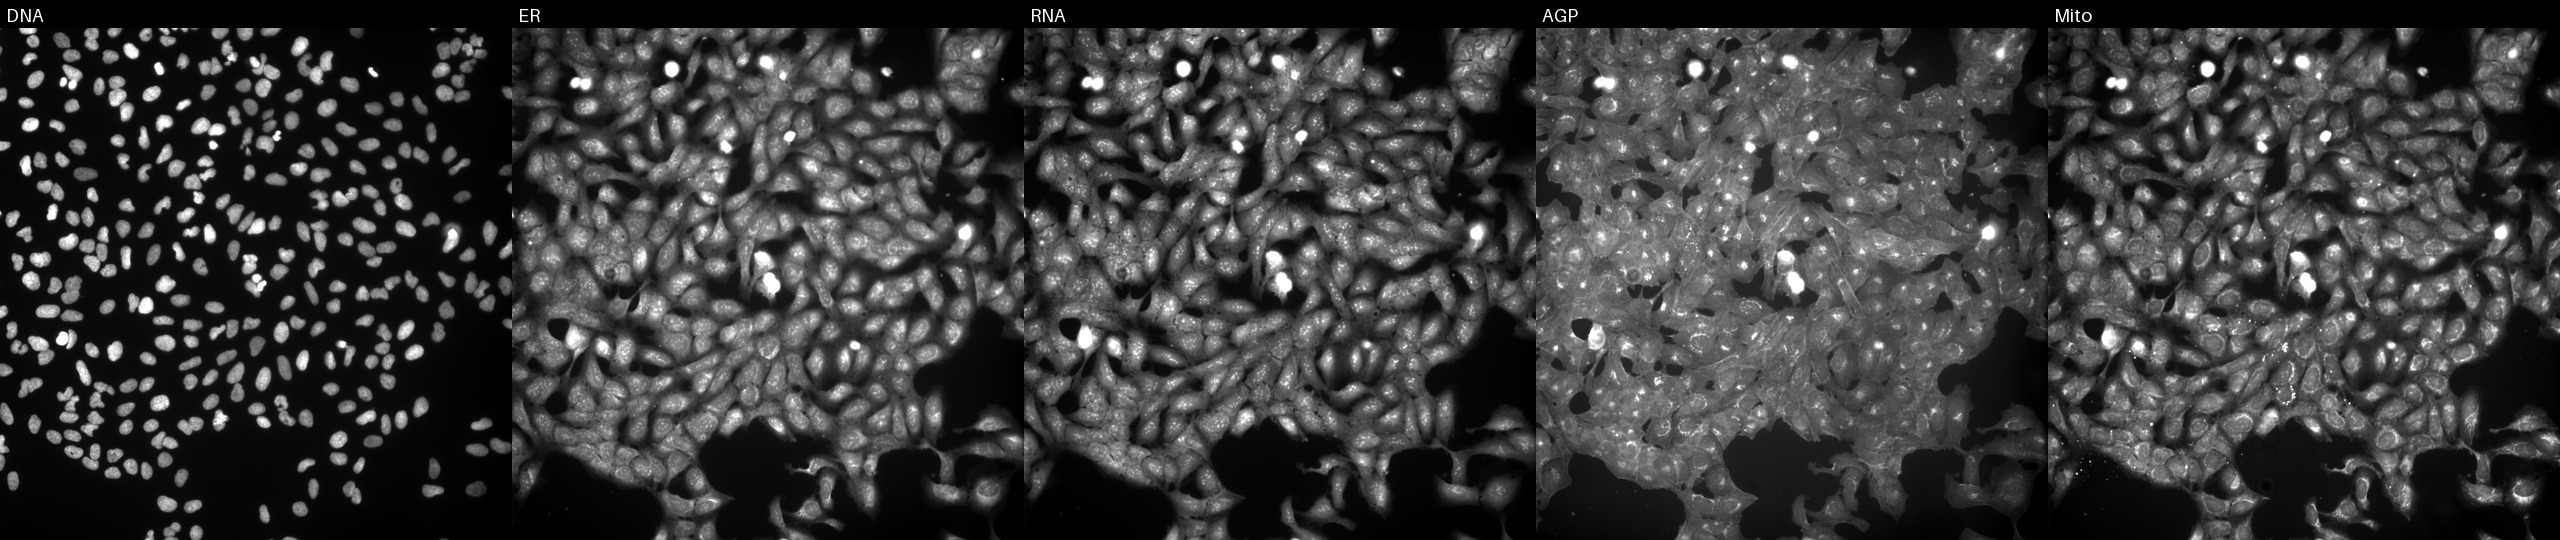
From left to right: DNA, ER, RNA, AGP, and Mito. U2OS osteosarcoma cells treated with NVS-PAK1-1 (positive-control compound) (JUMP id JCP2022_064022). Cell Painting assay, JUMP-CP dataset.